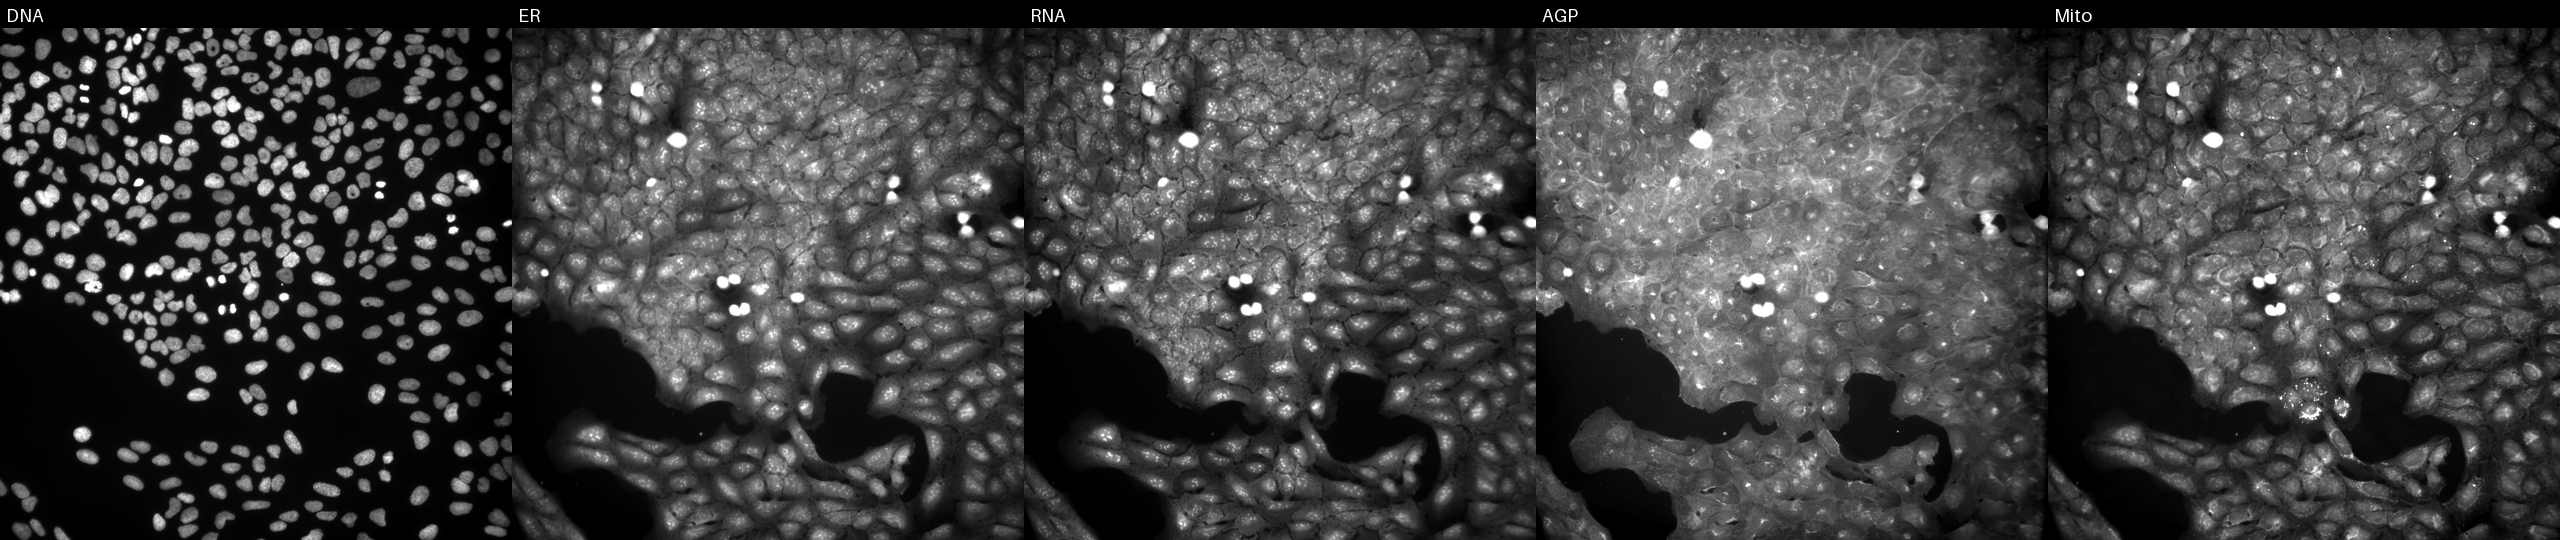
U2OS cells, Cell Painting assay, exposed to a small-molecule compound (InChIKey HRBCMCHRBHCROM-UHFFFAOYSA-N). Panels show, left to right, Hoechst 33342, concanavalin A, SYTO 14, phalloidin and WGA, MitoTracker. Each panel is percentile-stretched 16-bit fluorescence.